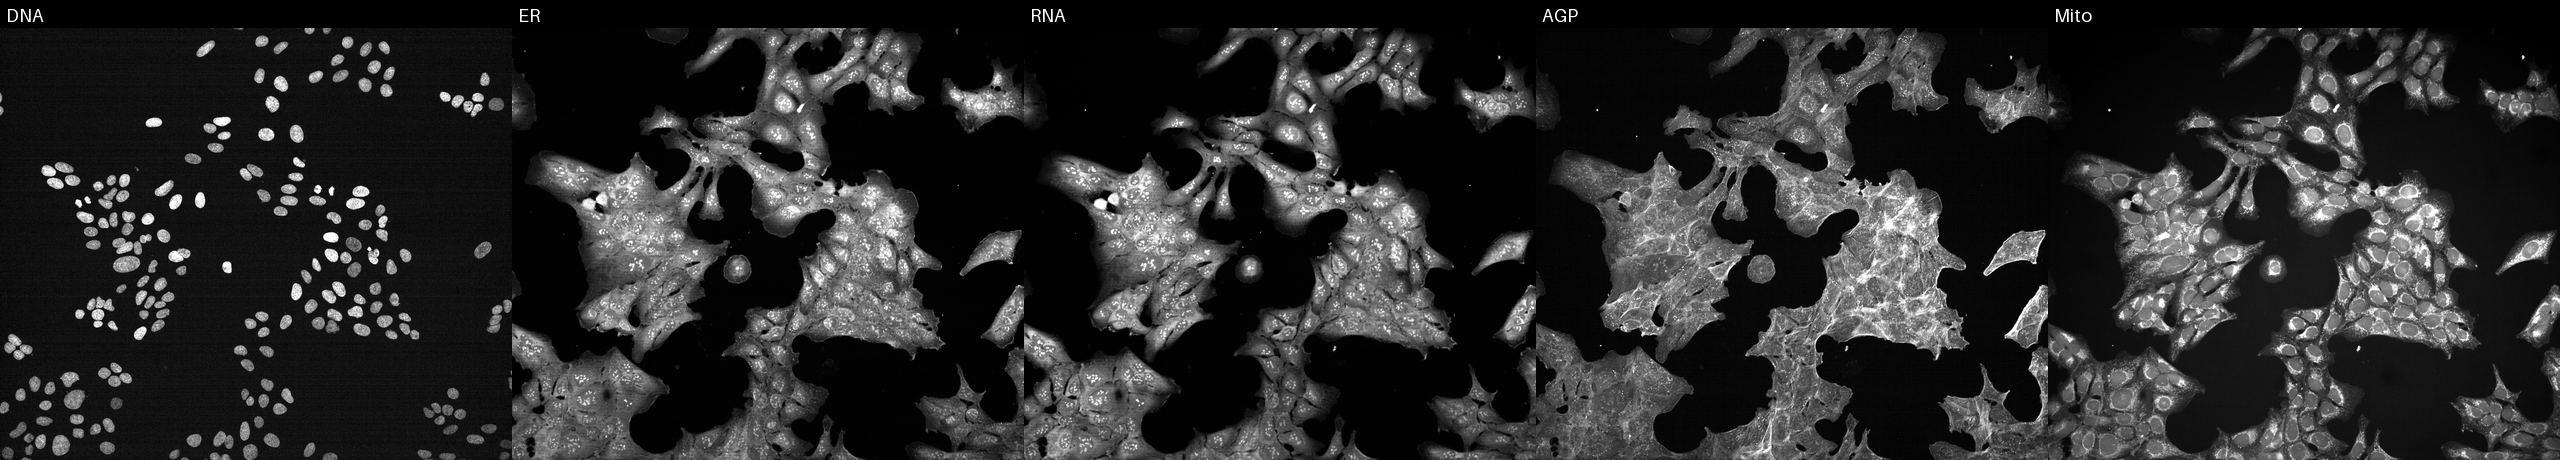
This image strip shows the five Cell Painting channels for a single field of U2OS cells exposed to the positive-control compound LY2109761. From left to right: DNA, ER, RNA, AGP, and Mito. Source 7, plate CP3-SC1-25, well O09.